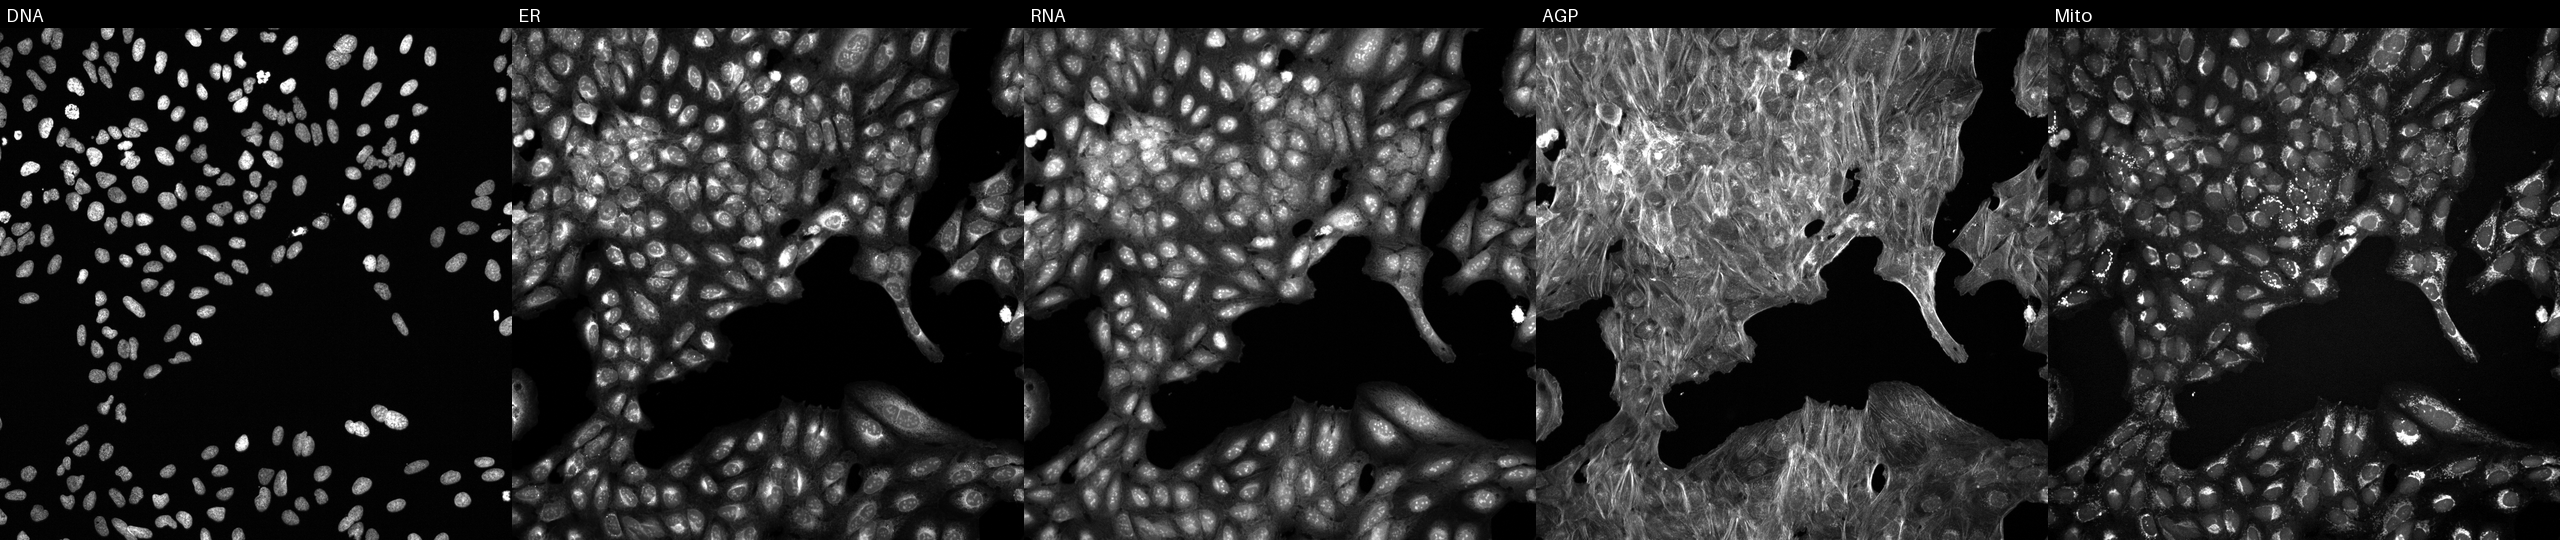
Channels (left→right): DNA, ER, RNA, AGP, and Mito. U2OS osteosarcoma cells treated with a small-molecule compound (InChIKey HGUCZYCEGBFXOE-UHFFFAOYSA-N) (JUMP id JCP2022_030087). Cell Painting assay, JUMP-CP dataset.